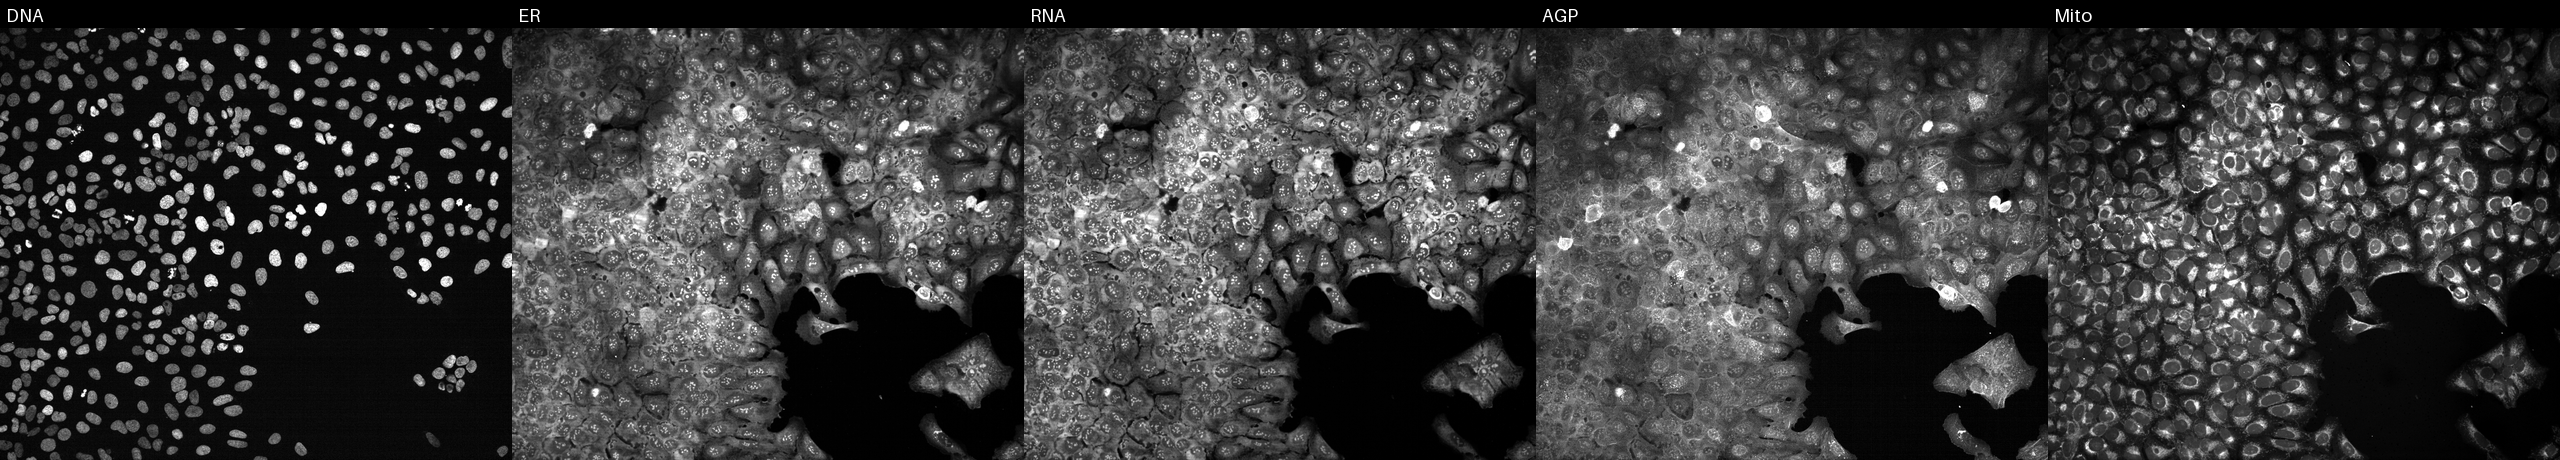
JUMP Cell Painting — CRISPR plate. U2OS cells with NAGPA knocked out by CRISPR. From left to right: DNA (nuclei); ER (endoplasmic reticulum); RNA (nucleoli and cytoplasmic RNA); AGP (actin cytoskeleton, Golgi, and plasma membrane); Mito (mitochondria).